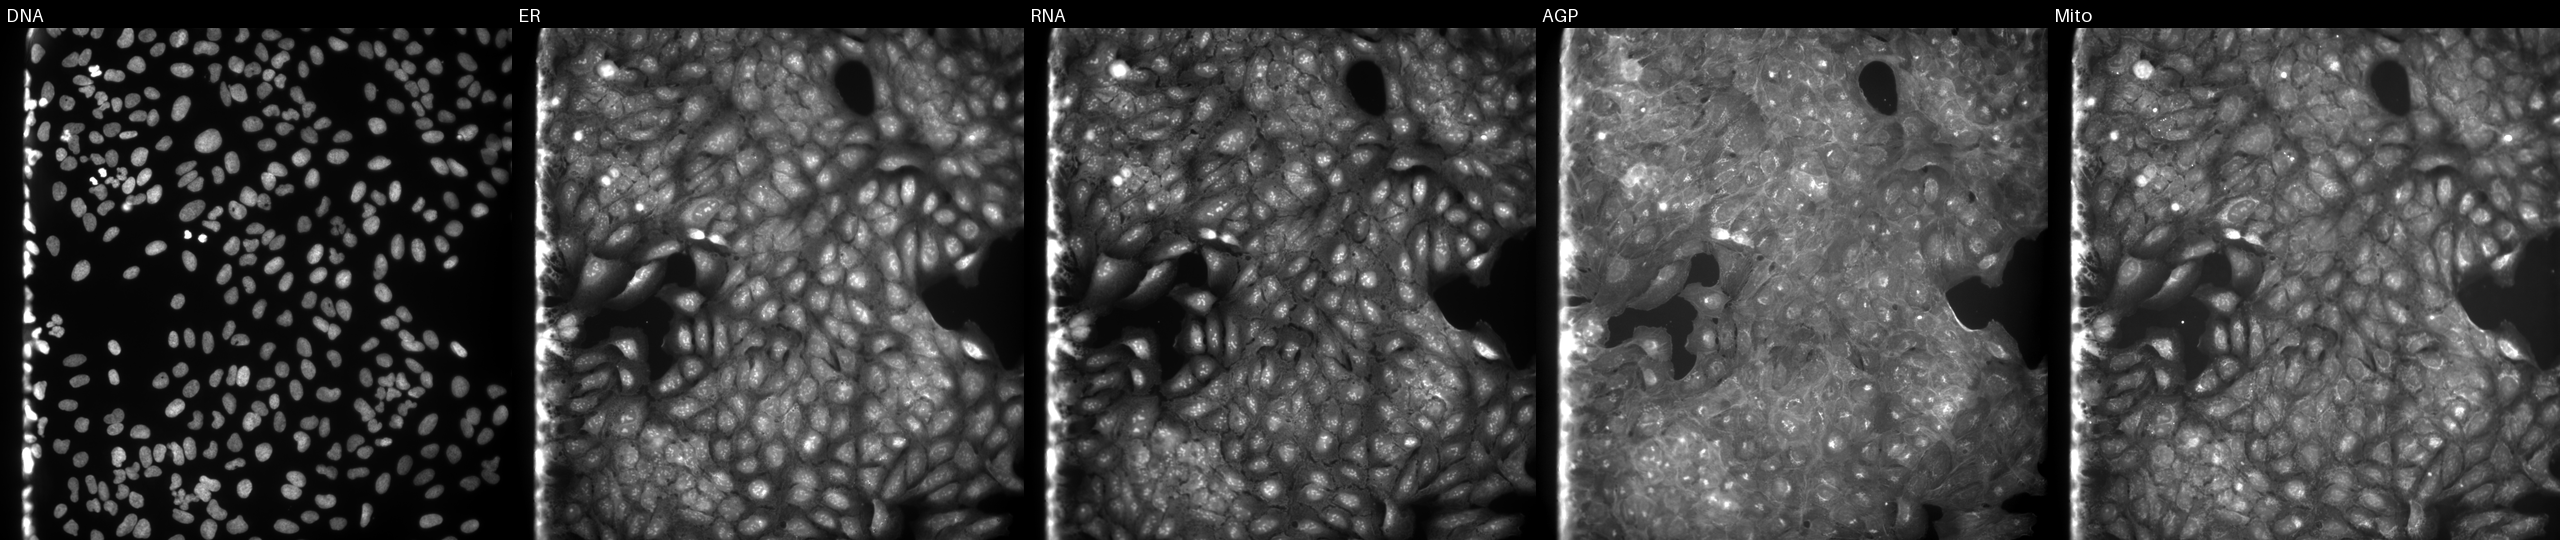
From left to right: Hoechst 33342, concanavalin A, SYTO 14, phalloidin and WGA, MitoTracker. U2OS osteosarcoma cells exposed to a small-molecule compound. Cell Painting assay, JUMP-CP dataset. Source 9, plate GR00003382, well N03.